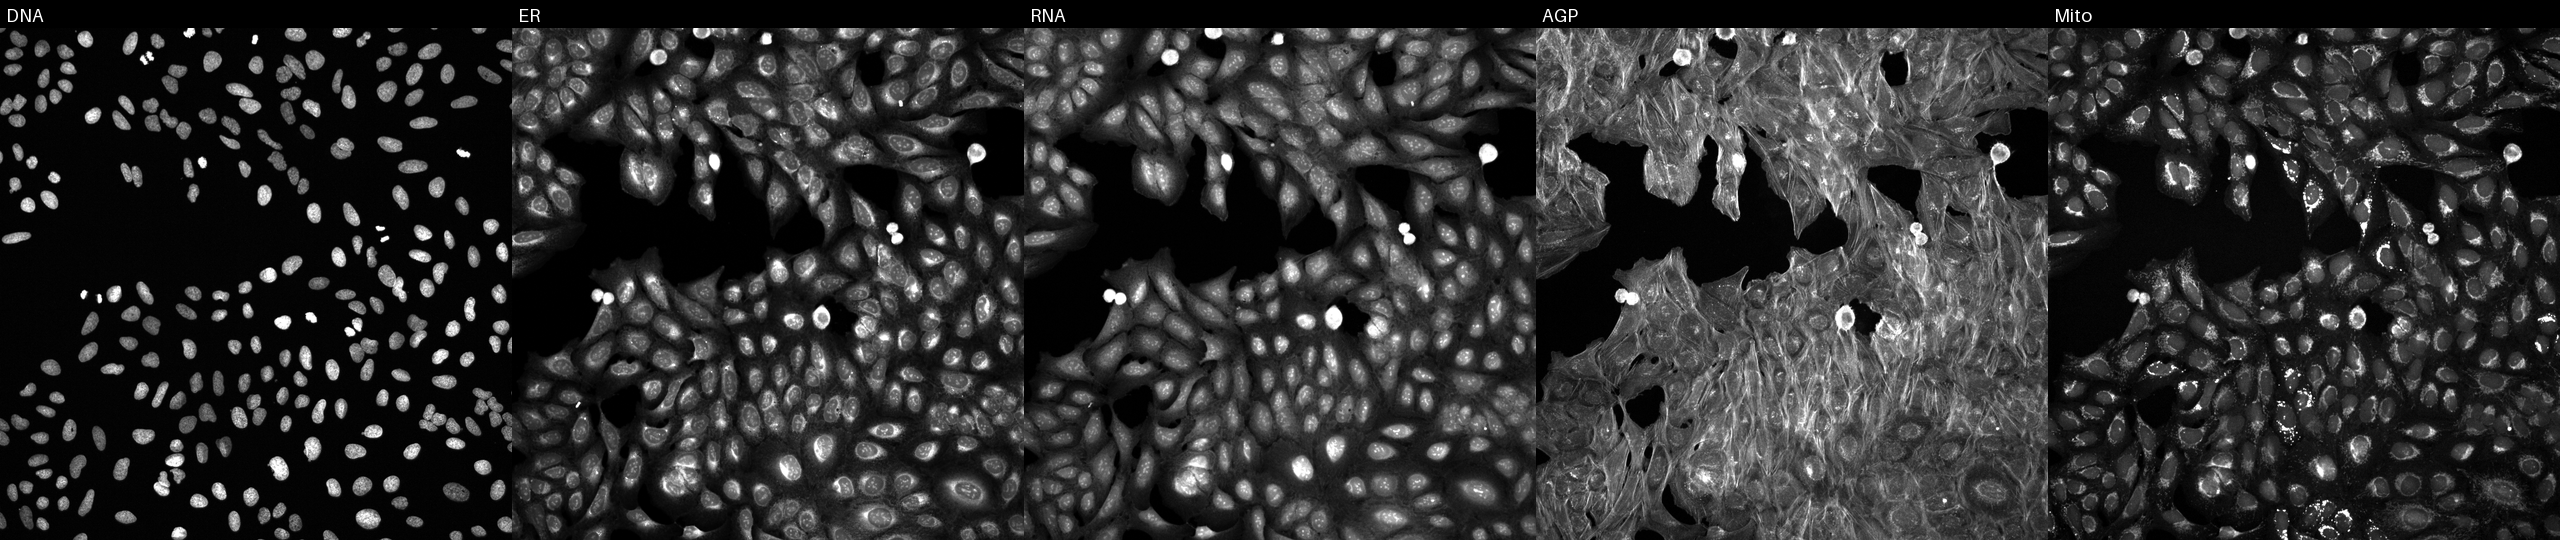
Five-channel Cell Painting image of U2OS cells perturbed with a small-molecule compound. Channels (left→right): DNA (nuclei); ER (endoplasmic reticulum); RNA (nucleoli and cytoplasmic RNA); AGP (actin cytoskeleton, Golgi, and plasma membrane); Mito (mitochondria).